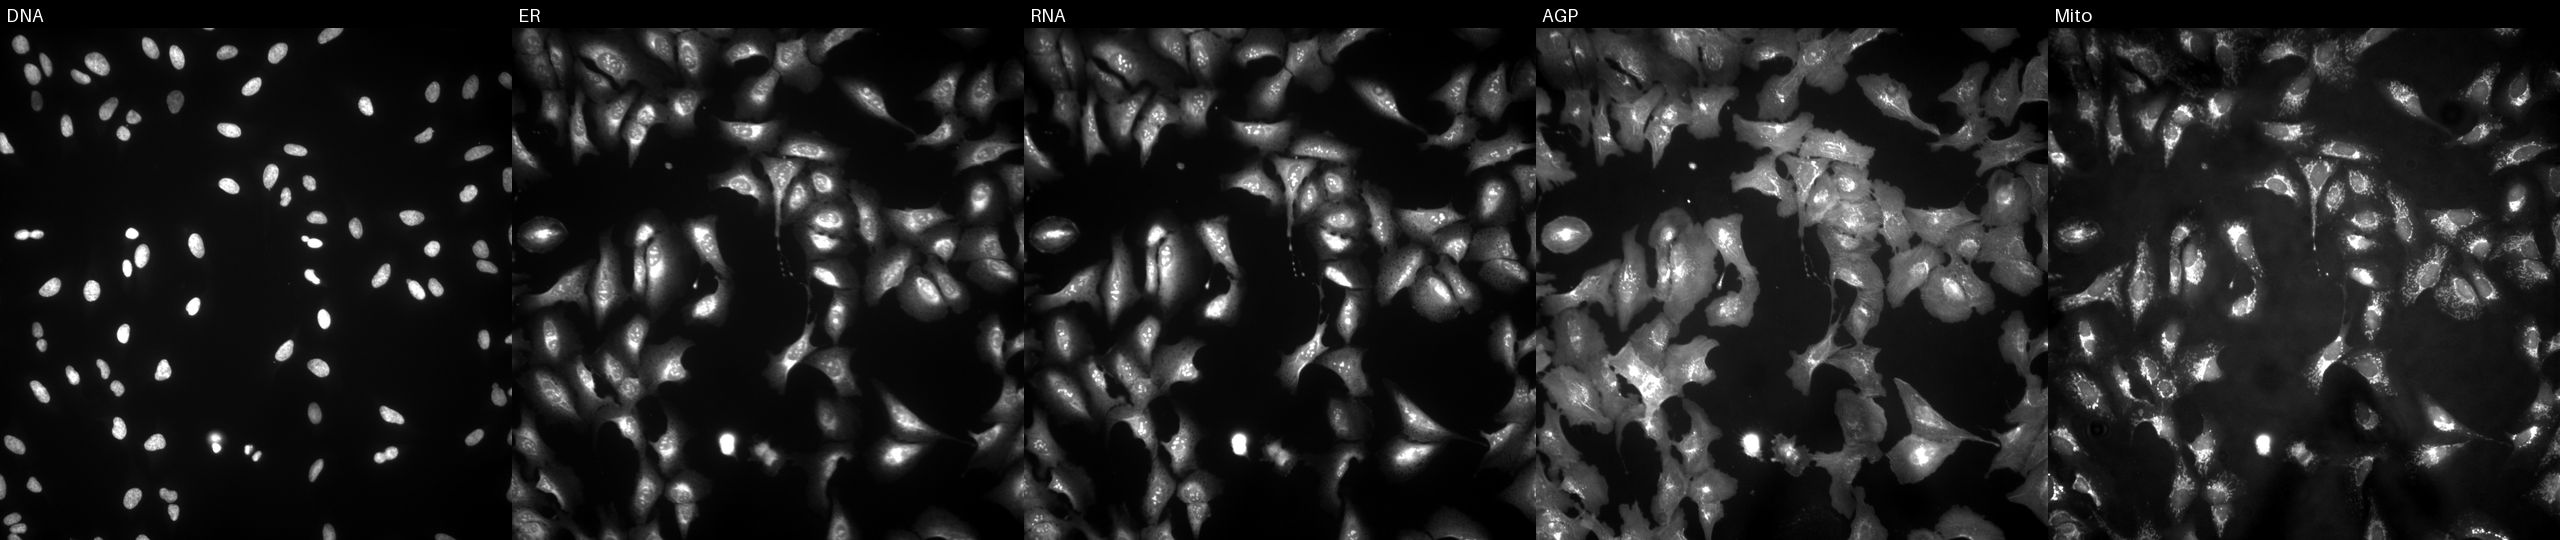
U2OS cells, Cell Painting assay, overexpressing LRRC4C via ORF transduction. Channels (left→right): DNA (nuclei); ER (endoplasmic reticulum); RNA (nucleoli and cytoplasmic RNA); AGP (actin cytoskeleton, Golgi, and plasma membrane); Mito (mitochondria). Each panel is percentile-stretched 16-bit fluorescence. Source 4, plate BR00123506, well N21.